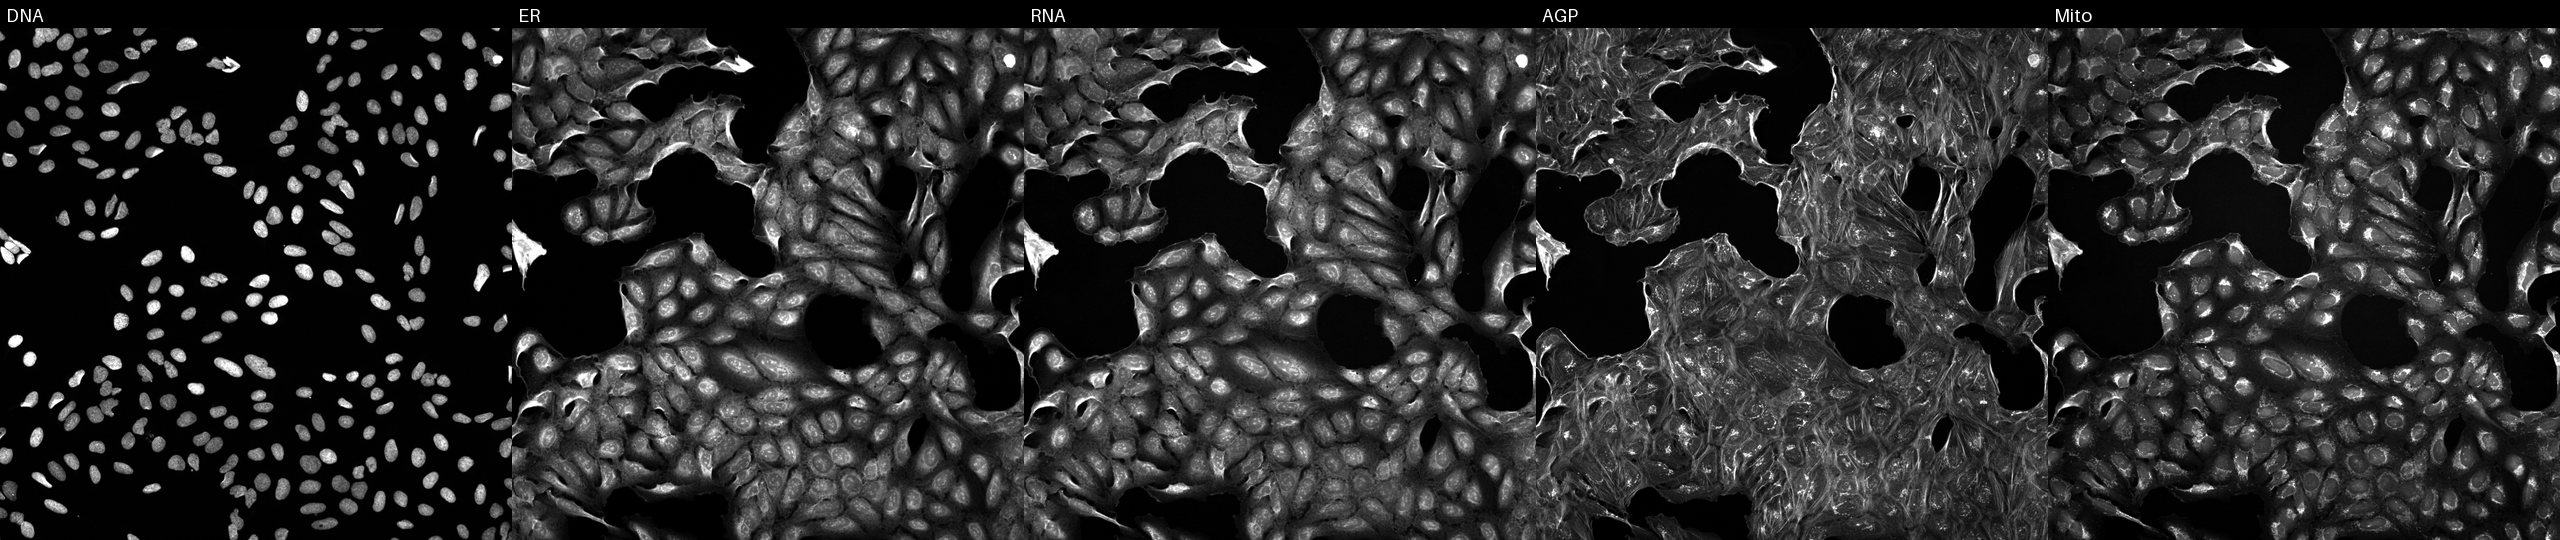
U2OS cells, Cell Painting assay, perturbed with a small-molecule compound (InChIKey PMATZTZNYRCHOR-UHFFFAOYSA-N). Panels show, left to right, Hoechst 33342, concanavalin A, SYTO 14, phalloidin and WGA, MitoTracker. Each panel is percentile-stretched 16-bit fluorescence.